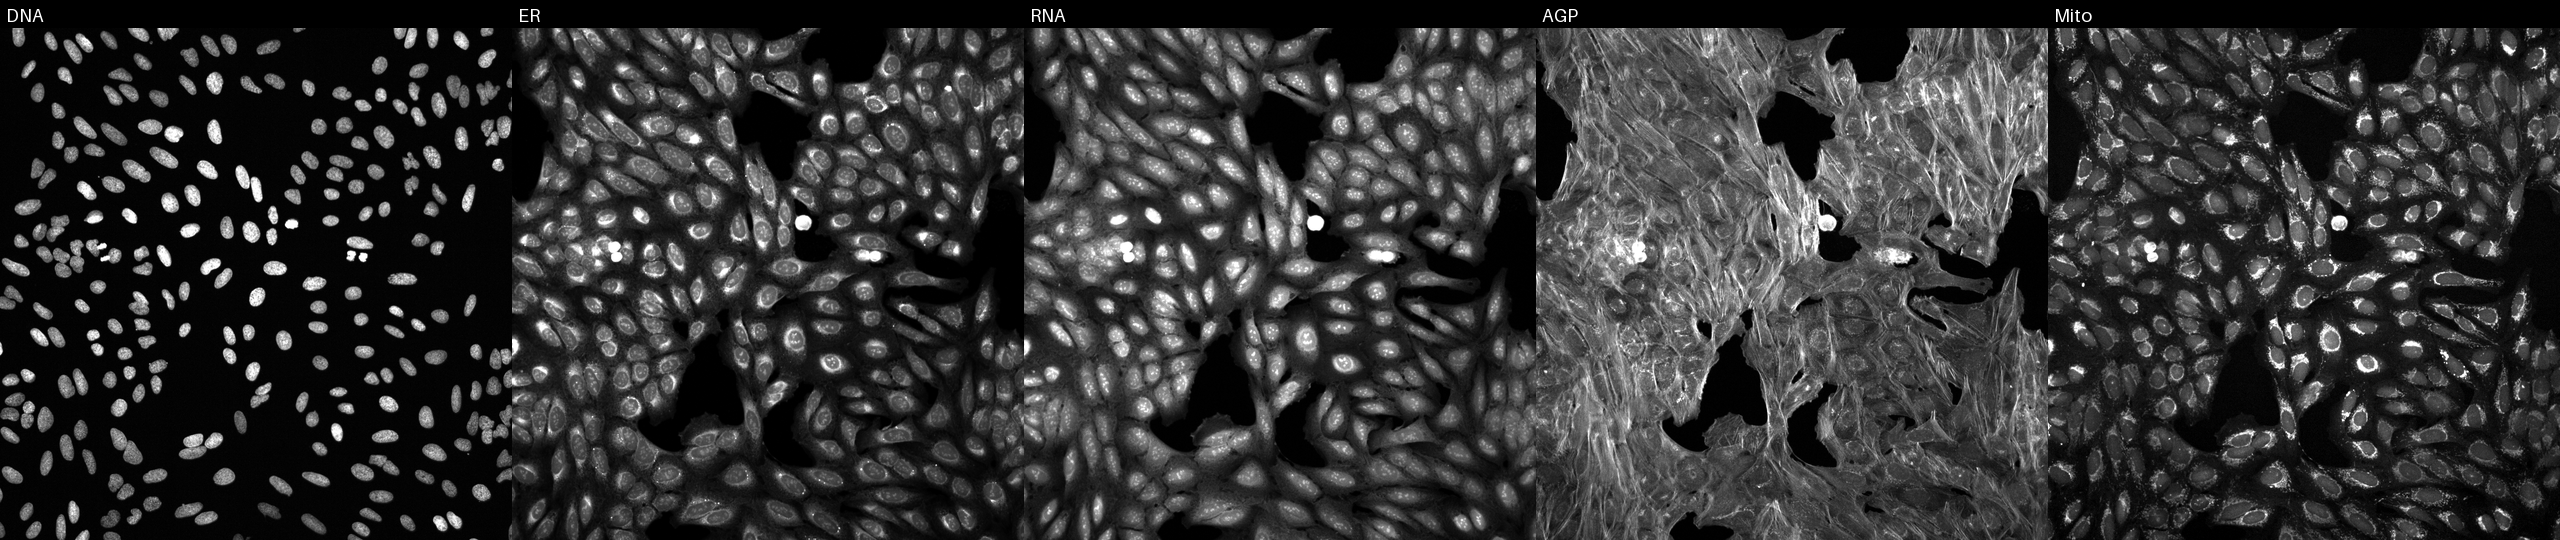
Panels show, left to right, DNA, ER, RNA, AGP, and Mito. U2OS osteosarcoma cells exposed to a small-molecule compound (JUMP id JCP2022_057163). Cell Painting assay, JUMP-CP dataset. Source 6, plate 110000293081, well I21.